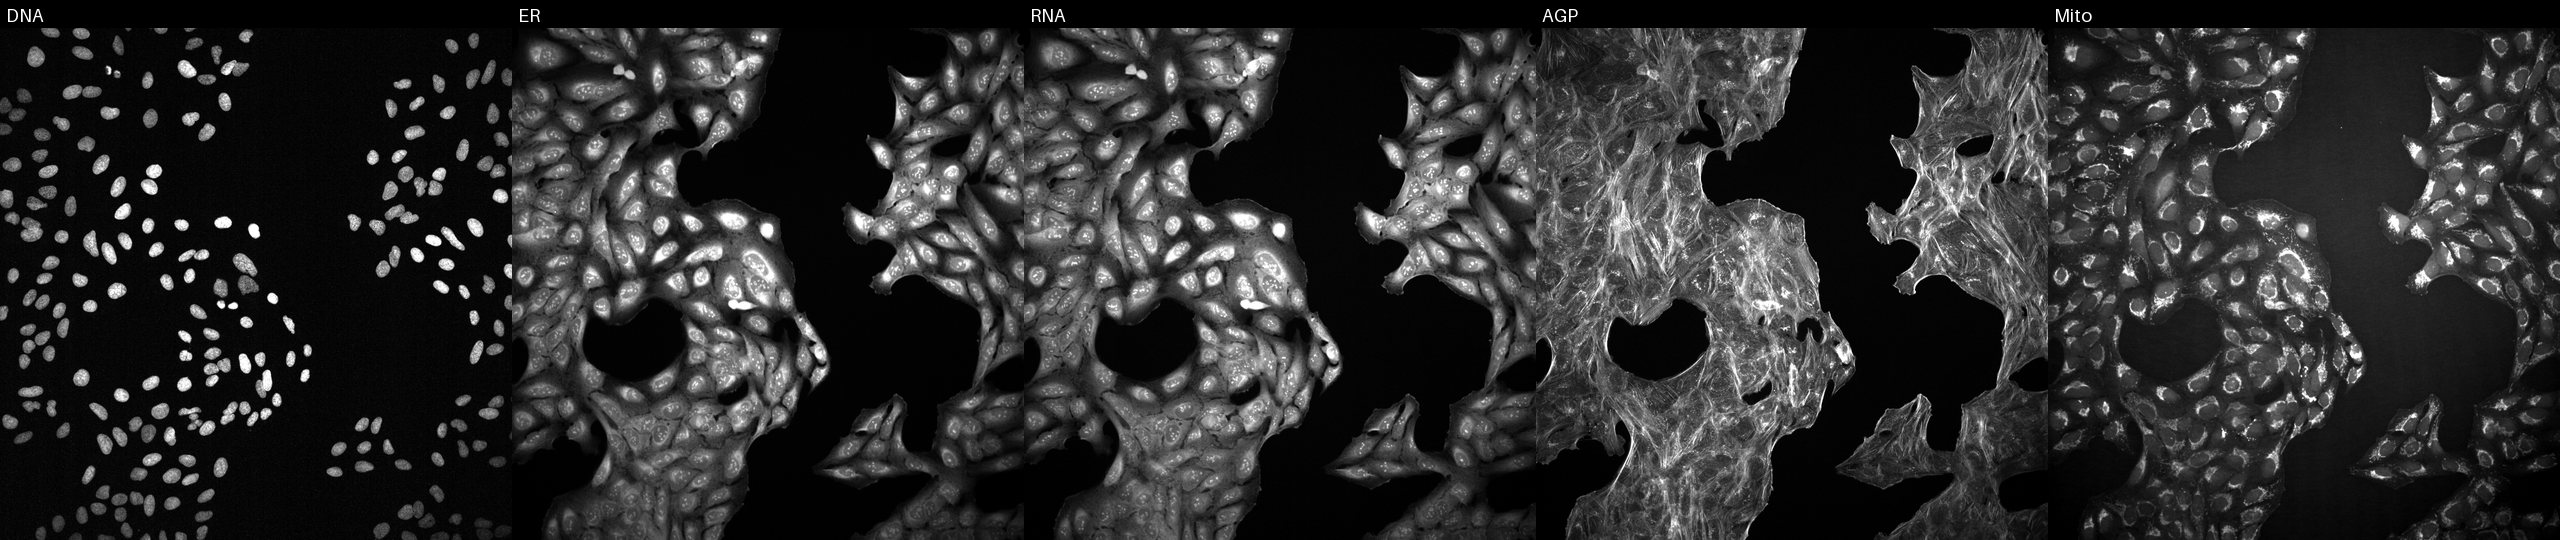
U2OS cells, Cell Painting assay, exposed to DMSO alone as a negative control. From left to right: Hoechst 33342, concanavalin A, SYTO 14, phalloidin and WGA, MitoTracker. Each panel is percentile-stretched 16-bit fluorescence.